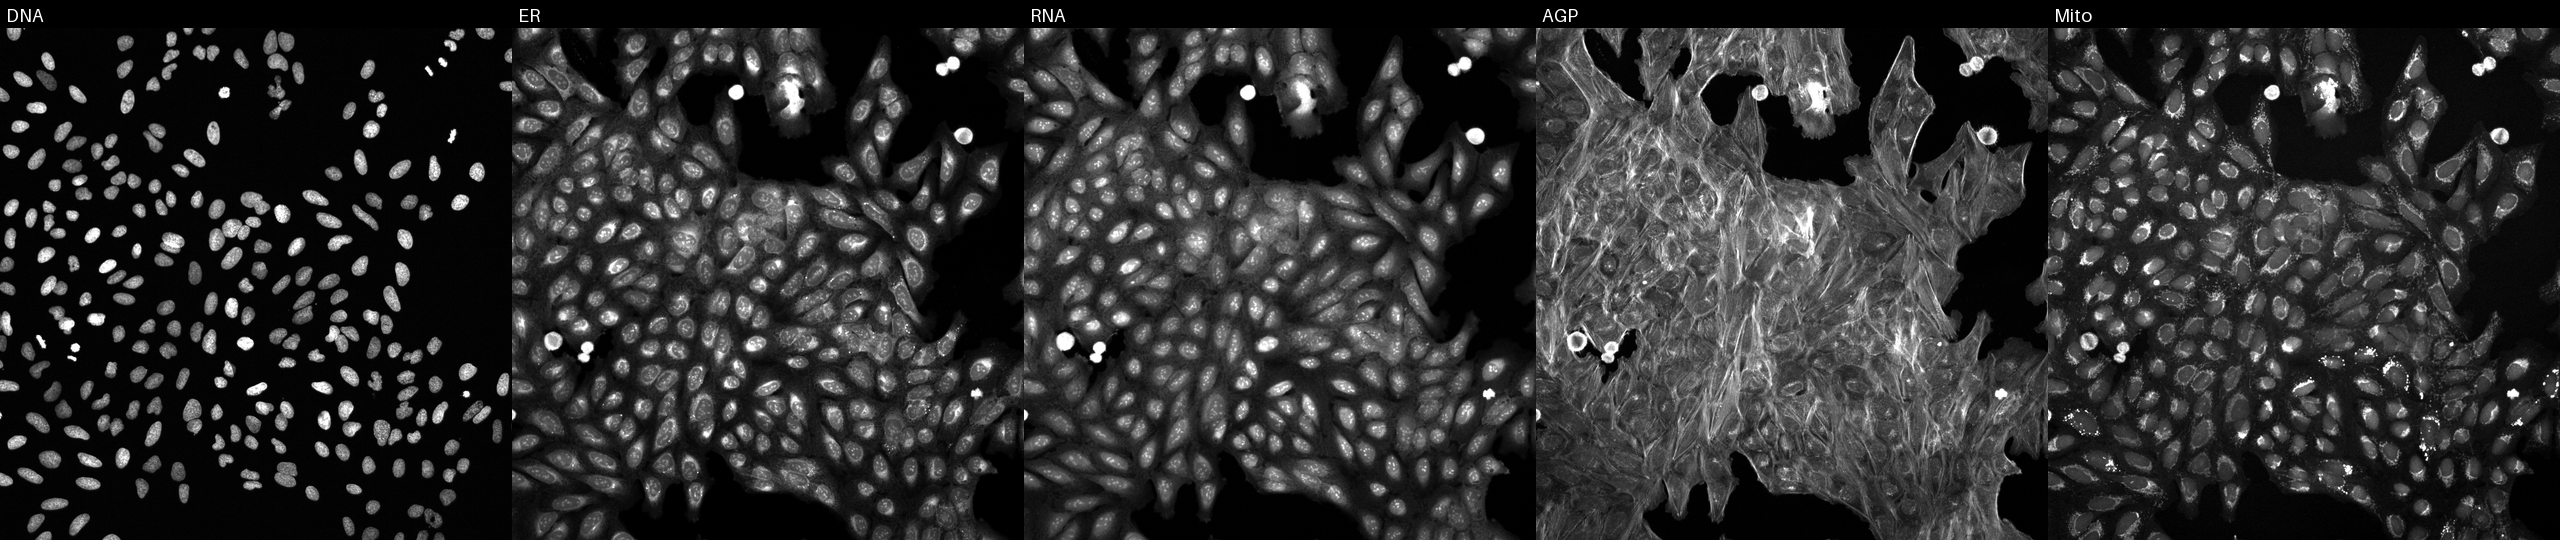
The five panels, left to right, show DNA (nuclei); ER (endoplasmic reticulum); RNA (nucleoli and cytoplasmic RNA); AGP (actin cytoskeleton, Golgi, and plasma membrane); Mito (mitochondria). U2OS osteosarcoma cells perturbed with a small-molecule compound (InChIKey NEMHKCNXXRQYRF-UHFFFAOYSA-N) [SMILES: CCOC(=O)c1cc(C#N)c(N2CCC(C(=O)NS(=O)(=O)Cc3ccccc3)CC2)nc1C] (JUMP id JCP2022_058461). Cell Painting assay, JUMP-CP dataset.